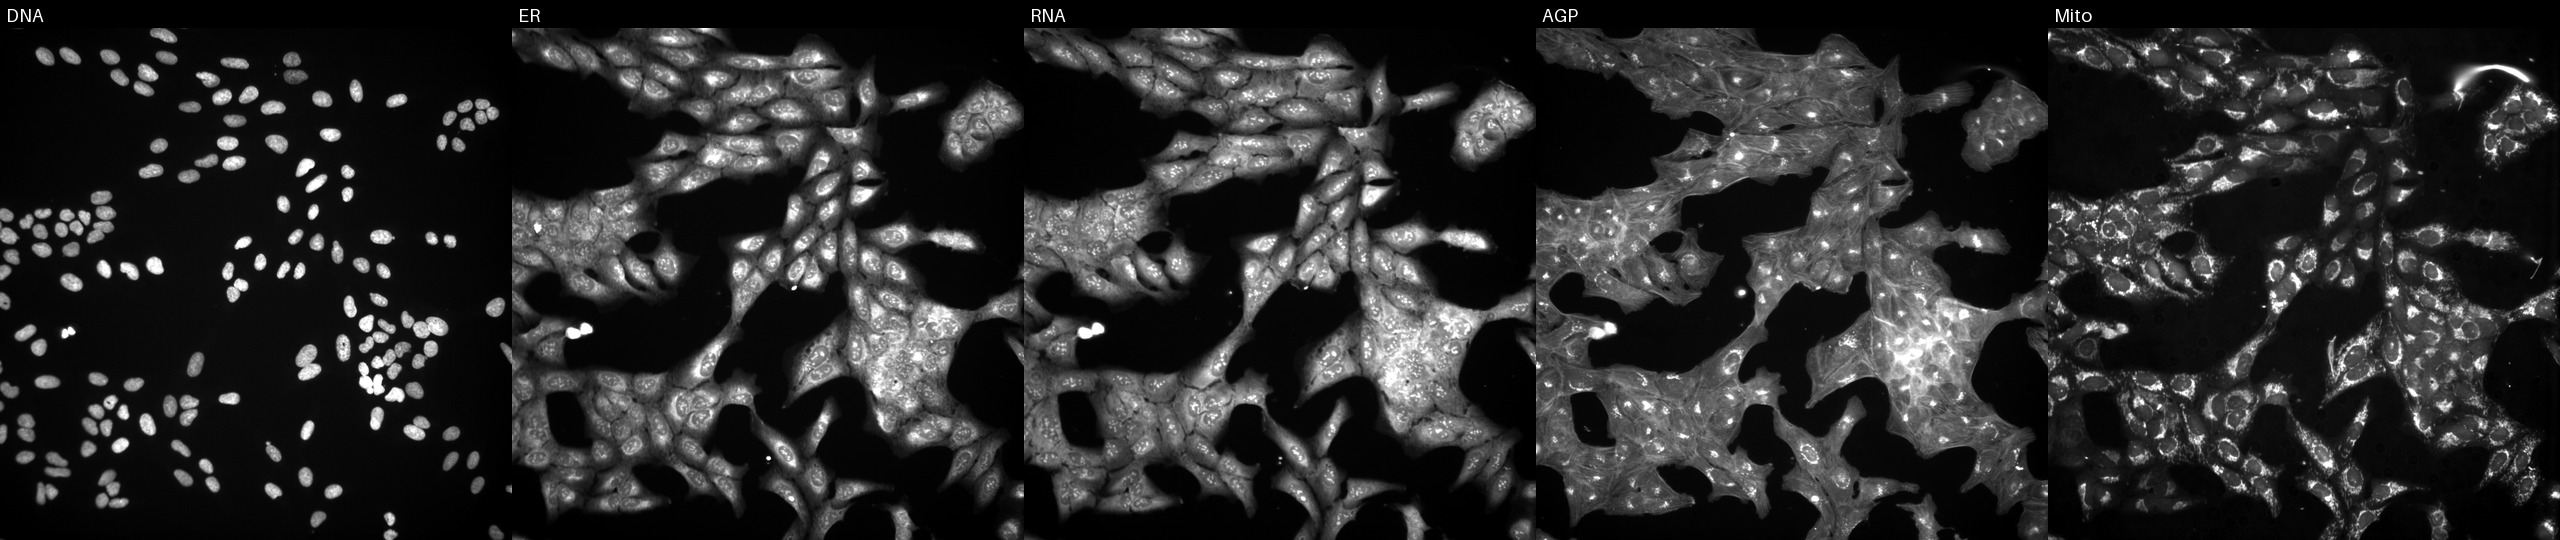
JUMP Cell Painting — TARGET2 plate. U2OS cells treated with a small-molecule compound (InChIKey NMUSYJAQQFHJEW-UHFFFAOYSA-N) [SMILES: N=c1ncn(C2OC(CO)C(O)C2O)c(=O)[nH]1]. Channels (left→right): DNA, ER, RNA, AGP, and Mito.